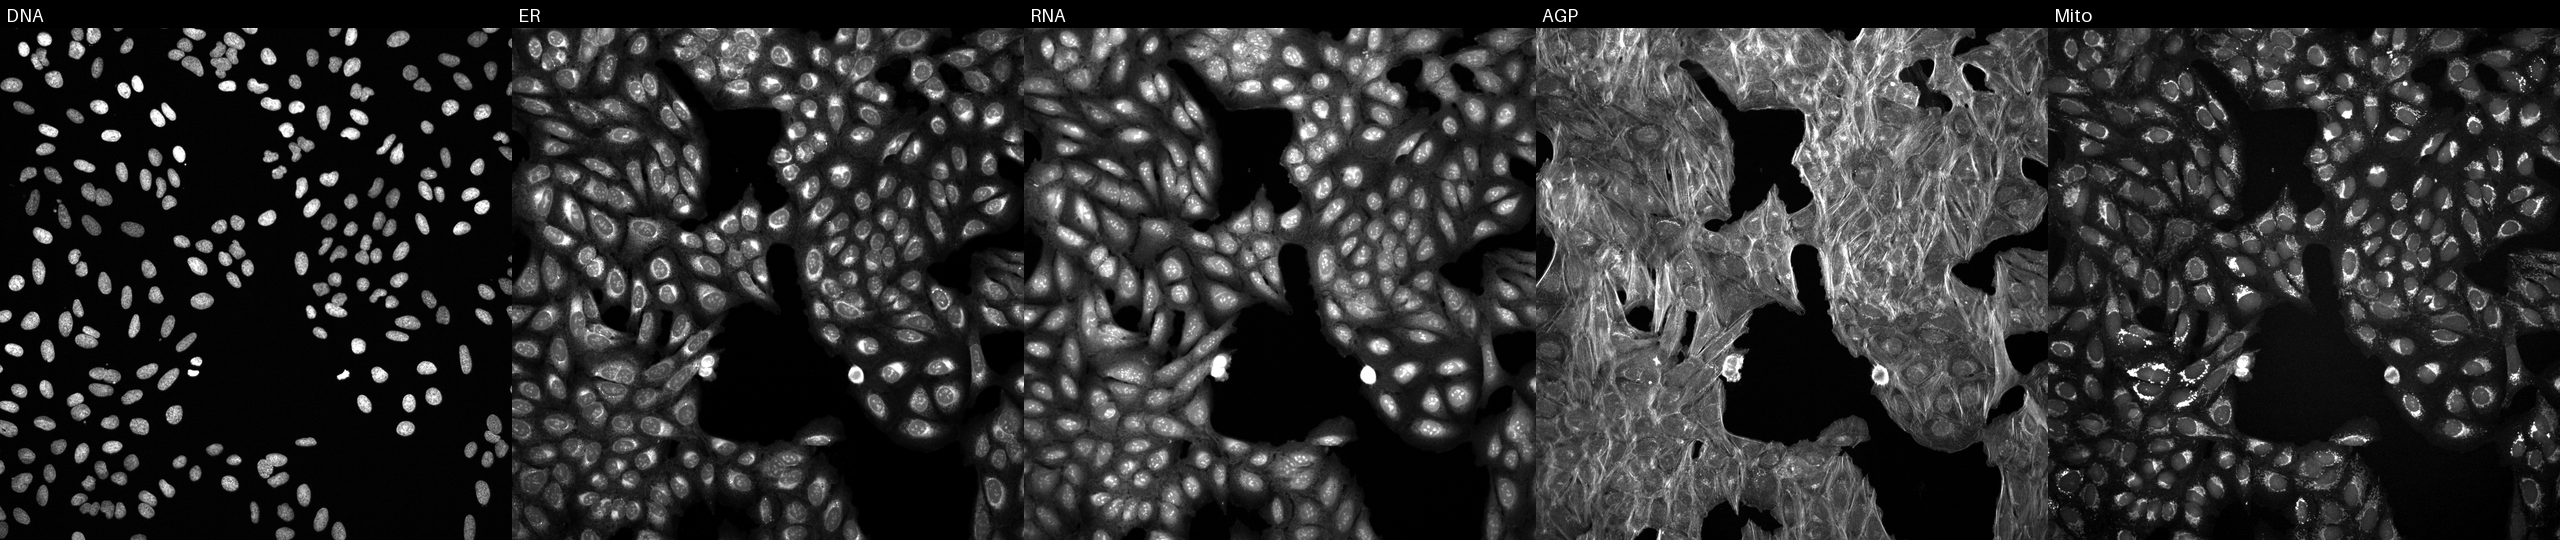
U2OS cells, Cell Painting assay, exposed to a small-molecule compound (InChIKey TXOCMQRYCMQZKI-UHFFFAOYSA-N) (JUMP id JCP2022_087385). Panels show, left to right, DNA (nuclei); ER (endoplasmic reticulum); RNA (nucleoli and cytoplasmic RNA); AGP (actin cytoskeleton, Golgi, and plasma membrane); Mito (mitochondria). Each panel is percentile-stretched 16-bit fluorescence.